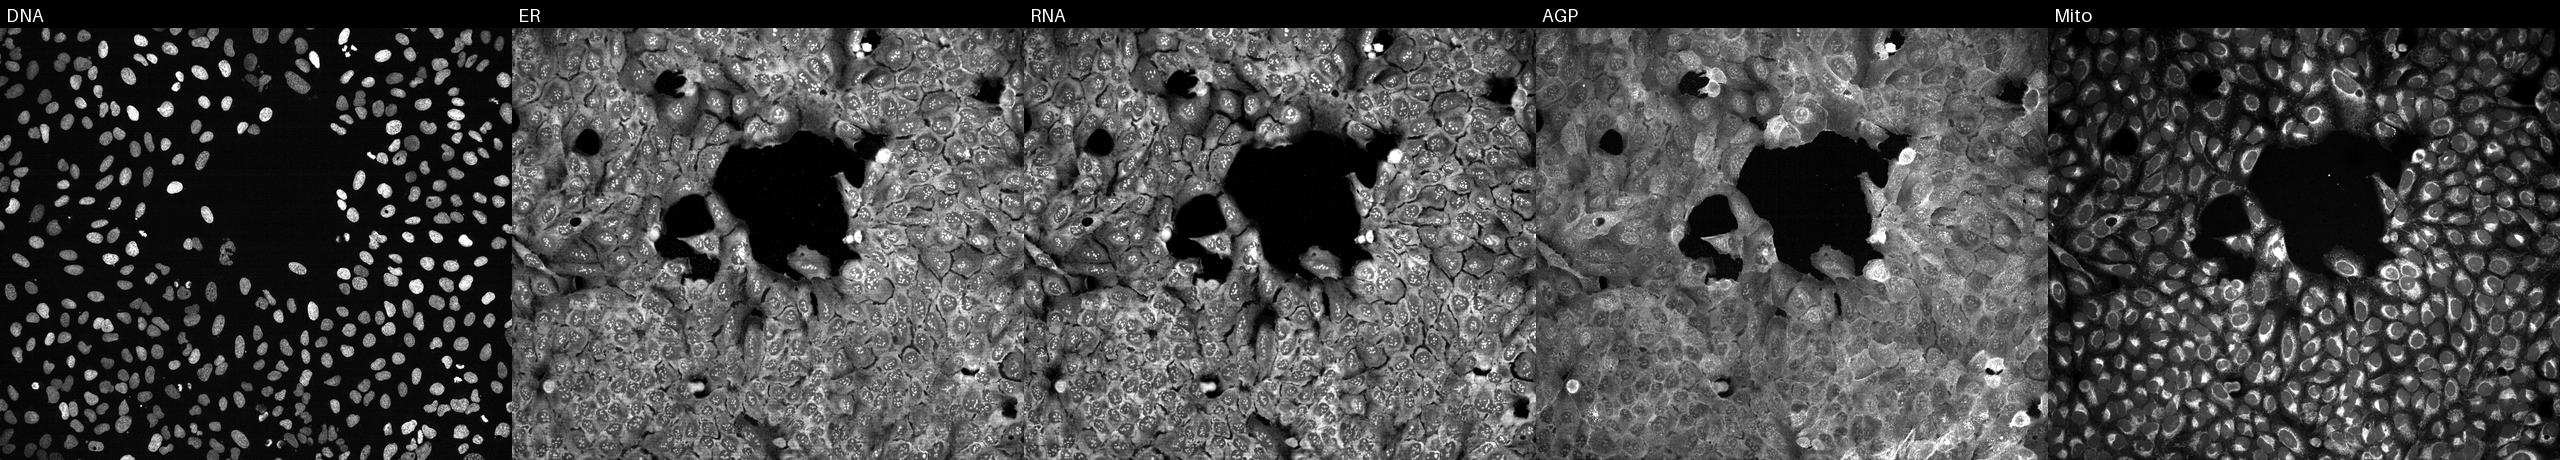
Five-channel Cell Painting image of U2OS cells following CRISPR knockout of SCD5 (JUMP id JCP2022_806198). Channels (left→right): DNA, ER, RNA, AGP, and Mito.